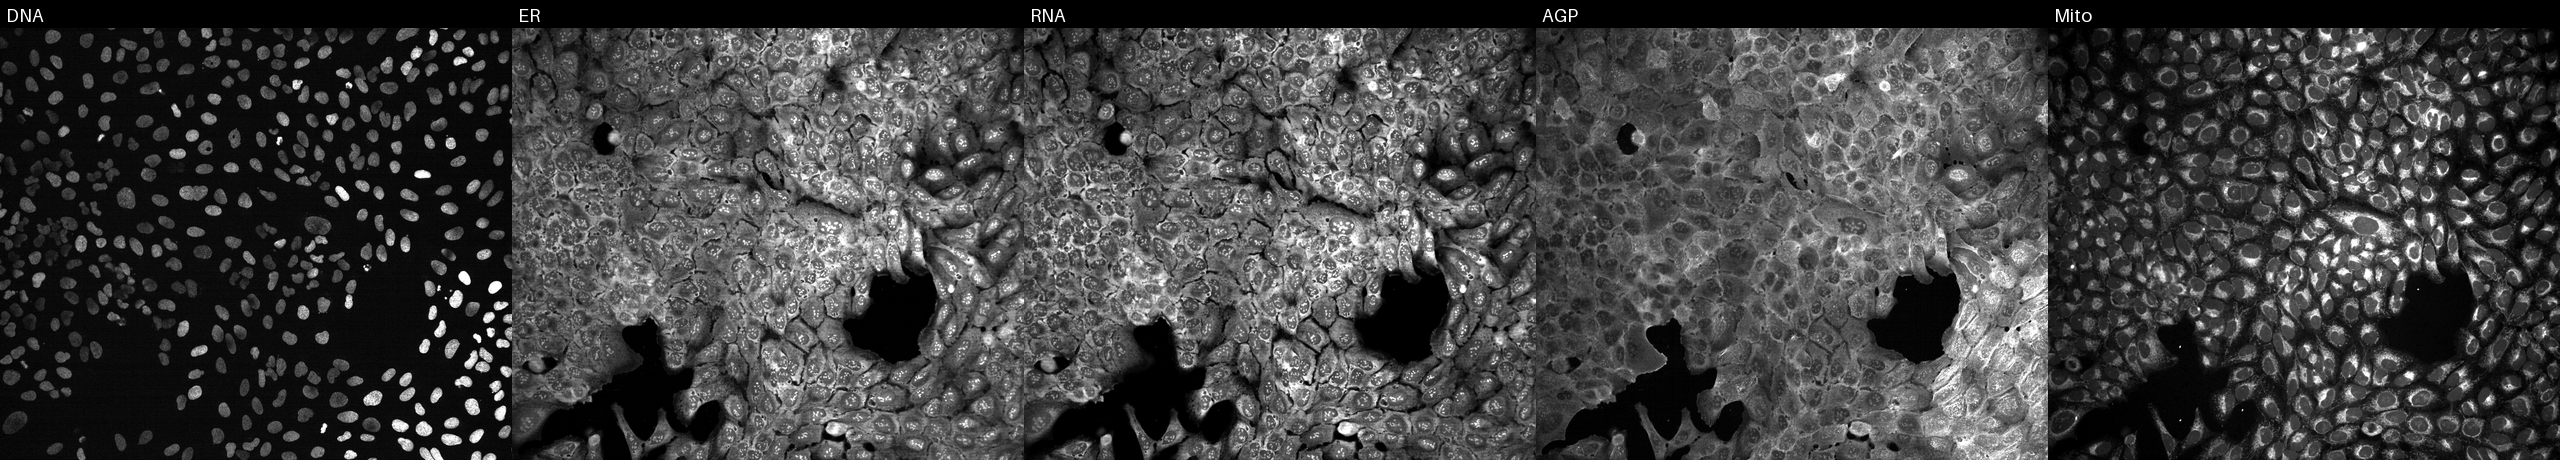
High-content fluorescence microscopy (Cell Painting). Cell line: U2OS. Perturbation: CRISPR-edited to disrupt GCNT1. Panels show, left to right, Hoechst 33342, concanavalin A, SYTO 14, phalloidin and WGA, MitoTracker. Source 13, plate CP-CC9-R3-01, well B07.